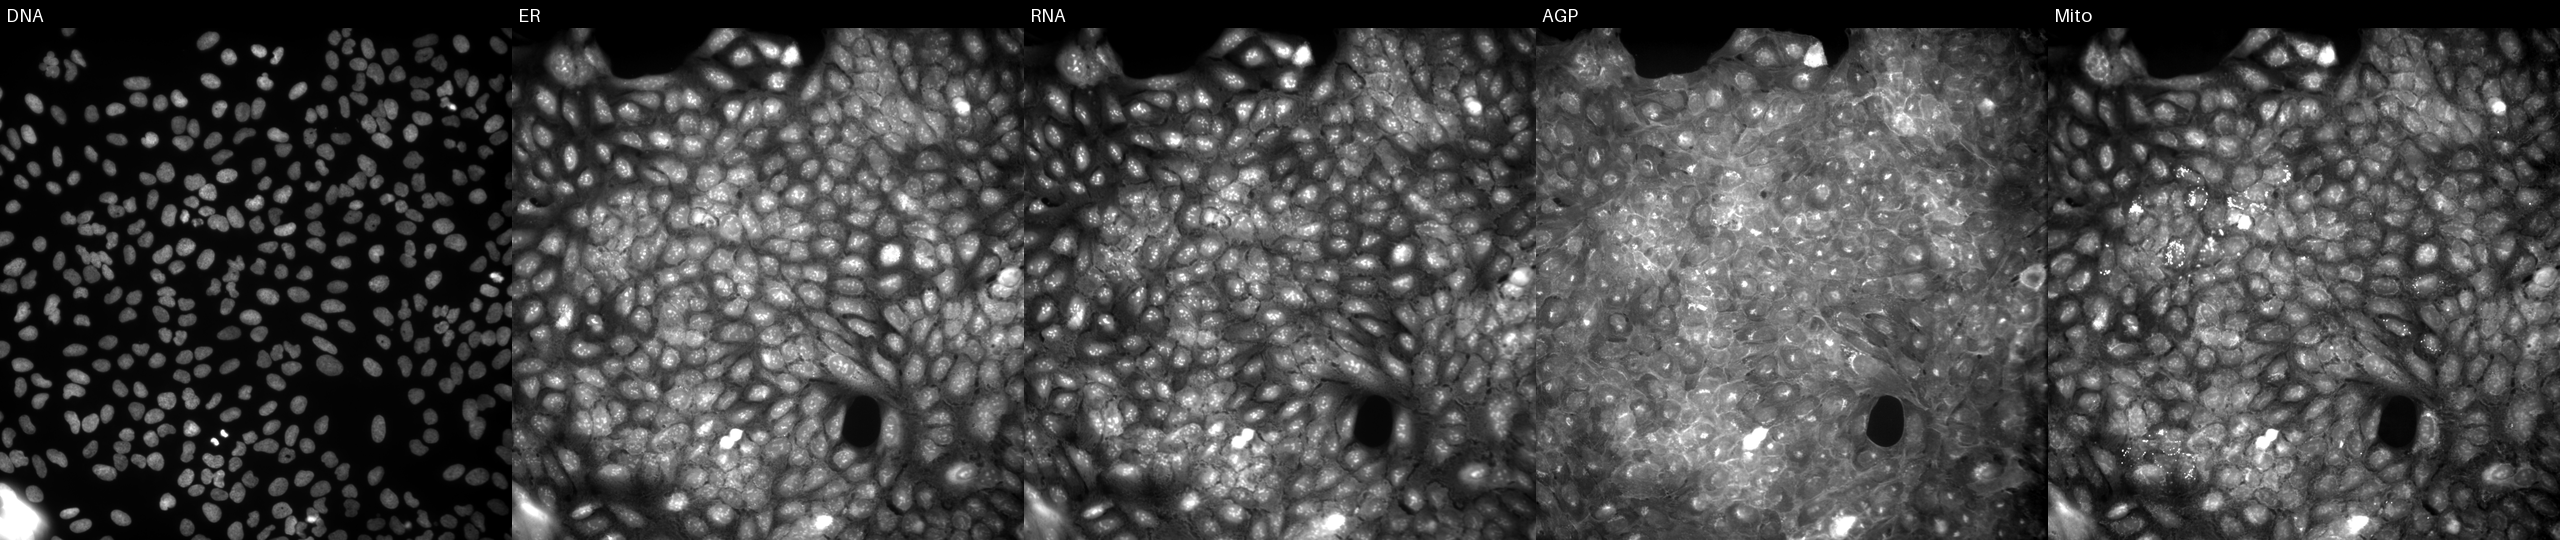
This image strip shows the five Cell Painting channels for a single field of U2OS cells treated with a small-molecule compound (InChIKey GPJYREUXKGYKBQ-UHFFFAOYSA-N). Panels show, left to right, Hoechst 33342, concanavalin A, SYTO 14, phalloidin and WGA, MitoTracker.